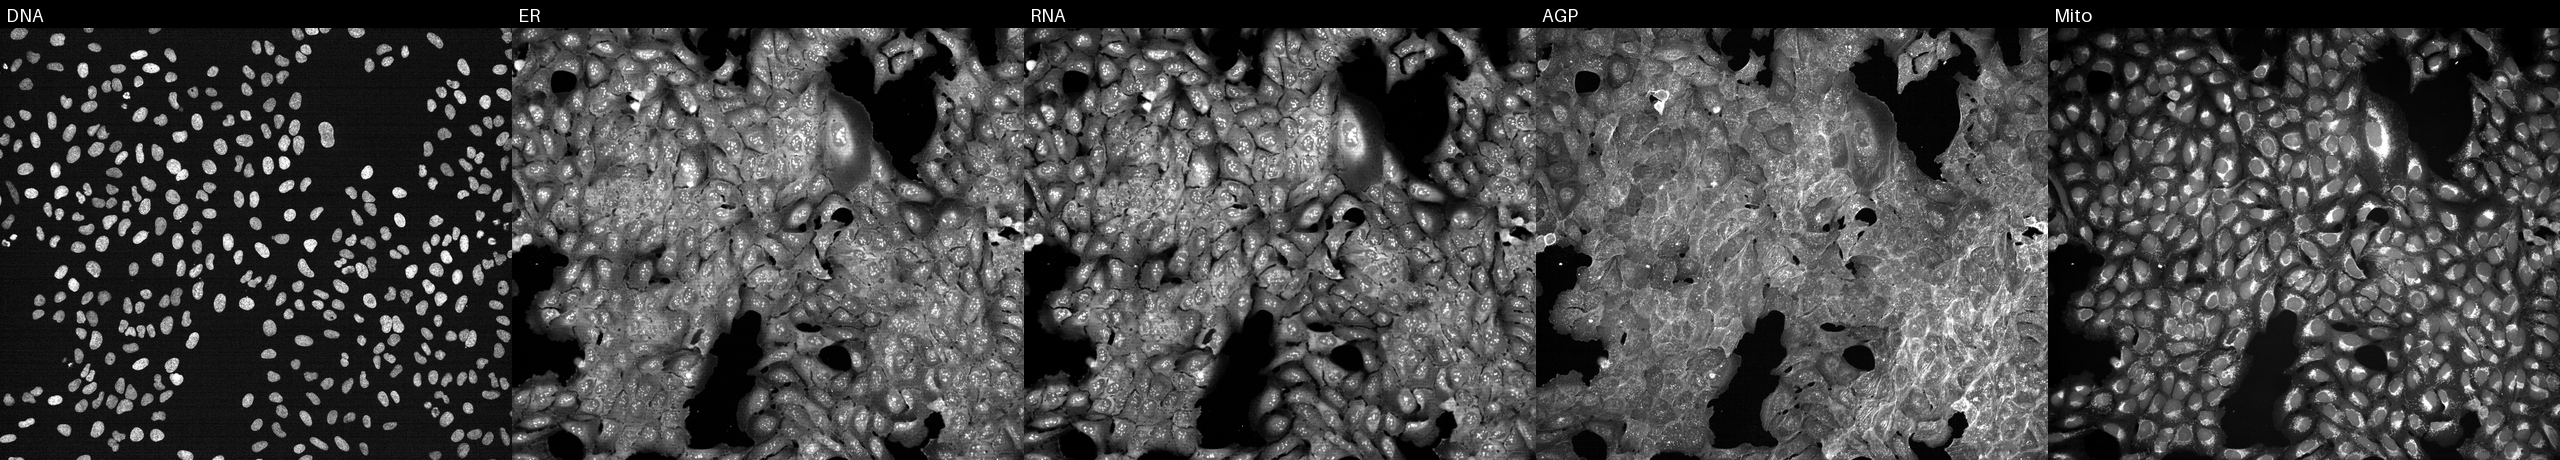
This image strip shows the five Cell Painting channels for a single field of U2OS cells treated with a small-molecule compound (InChIKey CMSMOCZEIVJLDB-UHFFFAOYSA-N) (JUMP id JCP2022_012146). The five panels, left to right, show DNA (nuclei); ER (endoplasmic reticulum); RNA (nucleoli and cytoplasmic RNA); AGP (actin cytoskeleton, Golgi, and plasma membrane); Mito (mitochondria).